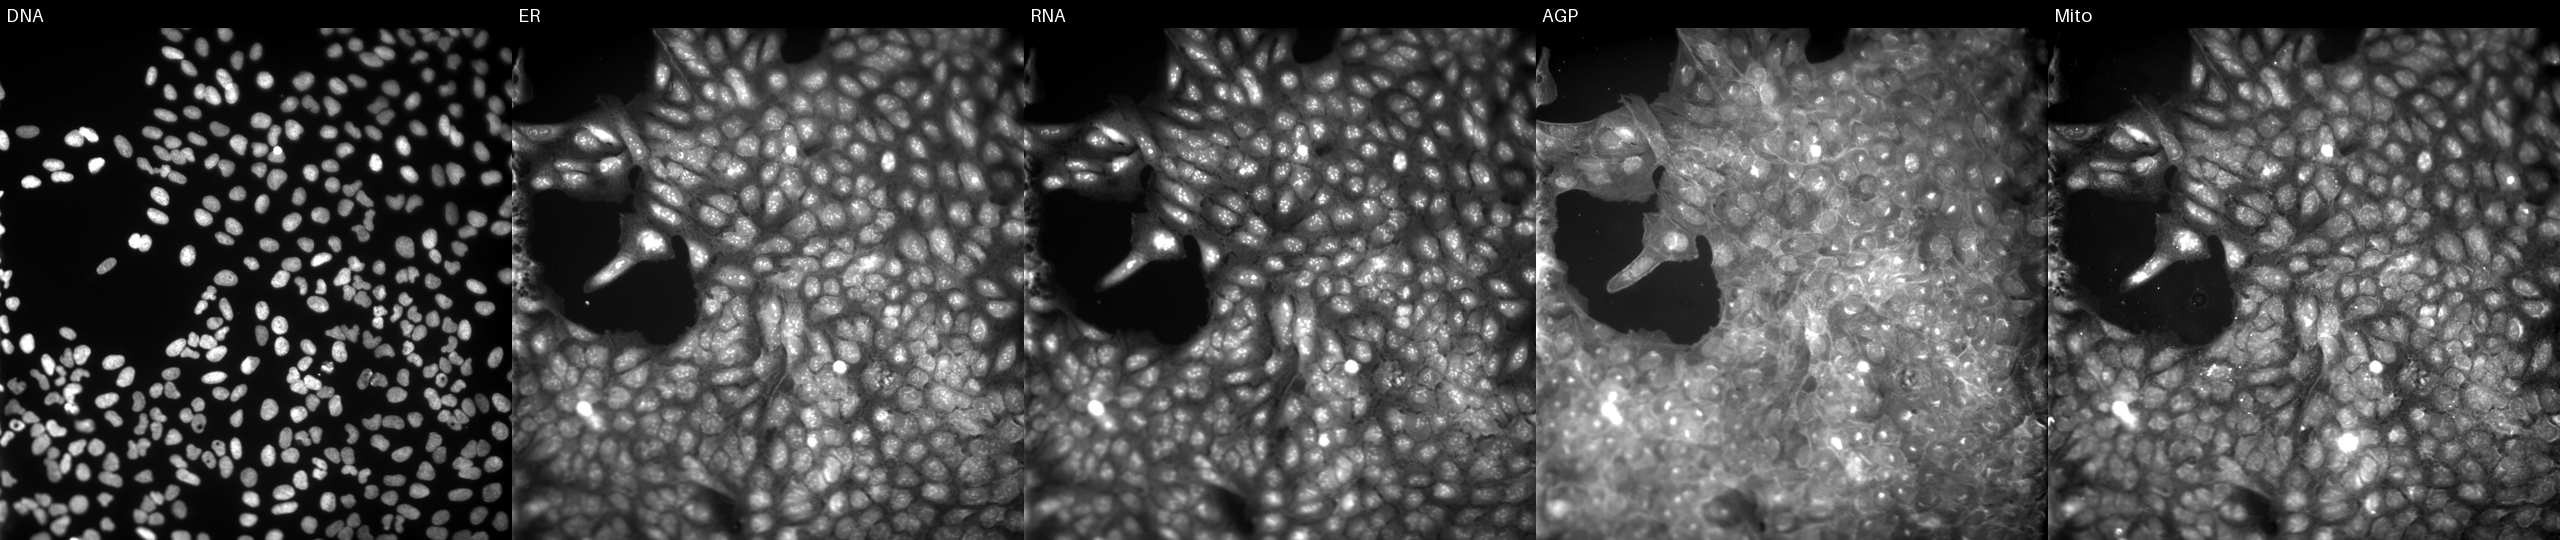
U2OS cells, Cell Painting assay, perturbed with a small-molecule compound (JUMP id JCP2022_020419). From left to right: Hoechst 33342, concanavalin A, SYTO 14, phalloidin and WGA, MitoTracker. Each panel is percentile-stretched 16-bit fluorescence.